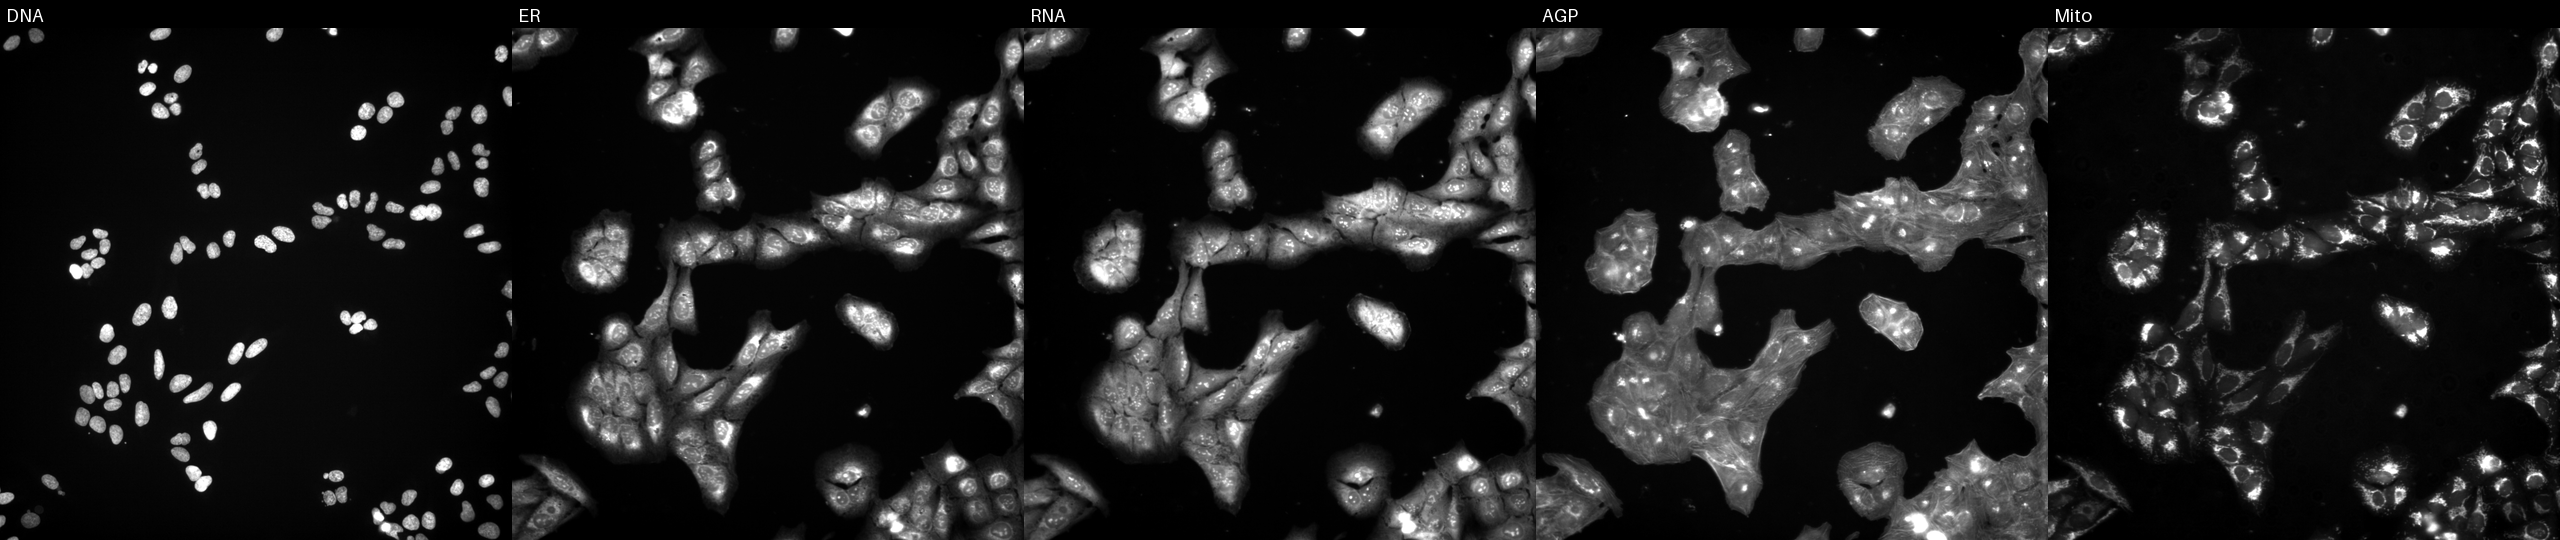
This image strip shows the five Cell Painting channels for a single field of U2OS cells in an empty control well (no perturbation) (JUMP id JCP2022_999999). Channels (left→right): Hoechst 33342, concanavalin A, SYTO 14, phalloidin and WGA, MitoTracker.